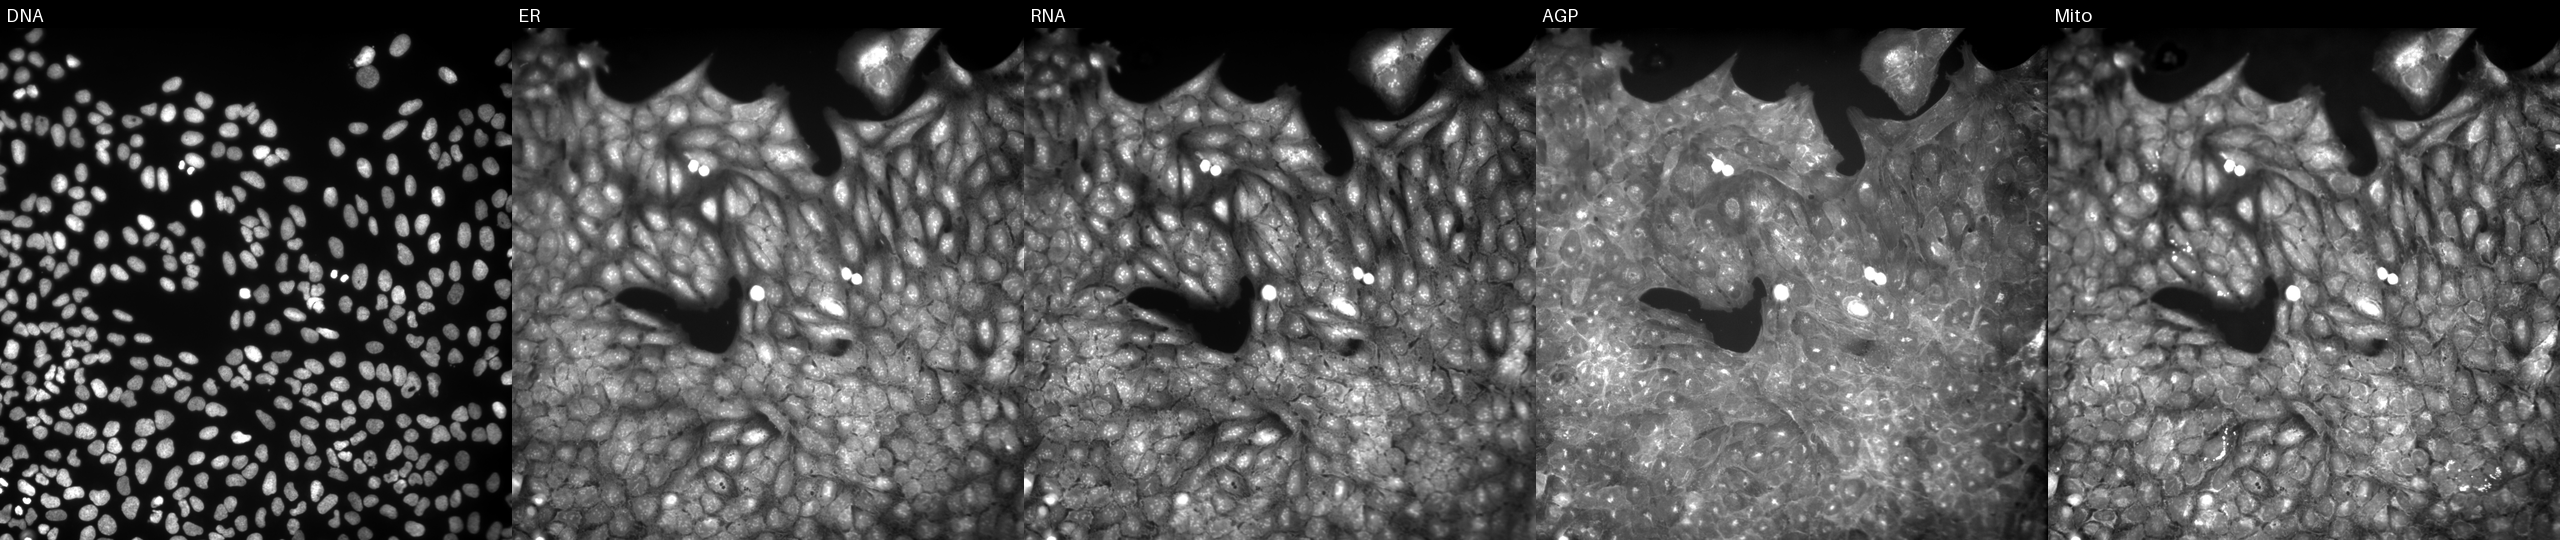
Five-channel Cell Painting image of U2OS cells exposed to the positive-control compound dexamethasone. The five panels, left to right, show DNA, ER, RNA, AGP, and Mito. Source 9, plate GR00003381, well AA48.